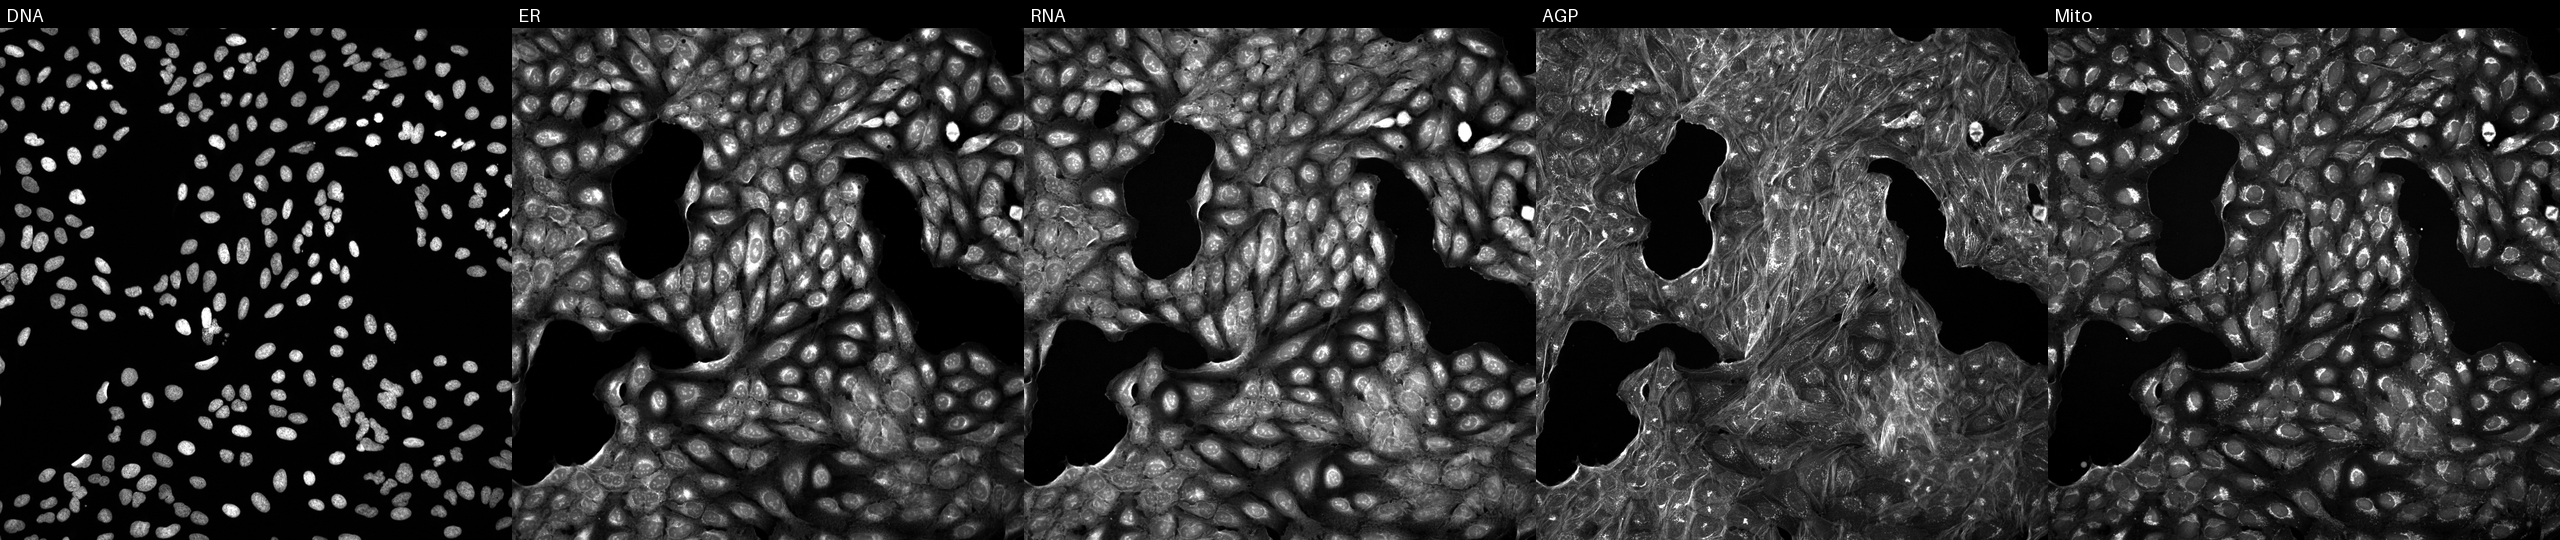
Five-channel Cell Painting image of U2OS cells treated with a small-molecule compound (InChIKey LPGBXHWIQNZEJB-UHFFFAOYSA-N) (JUMP id JCP2022_050873). Channels (left→right): DNA, ER, RNA, AGP, and Mito. Source 5, plate ACPJUM051, well J21.